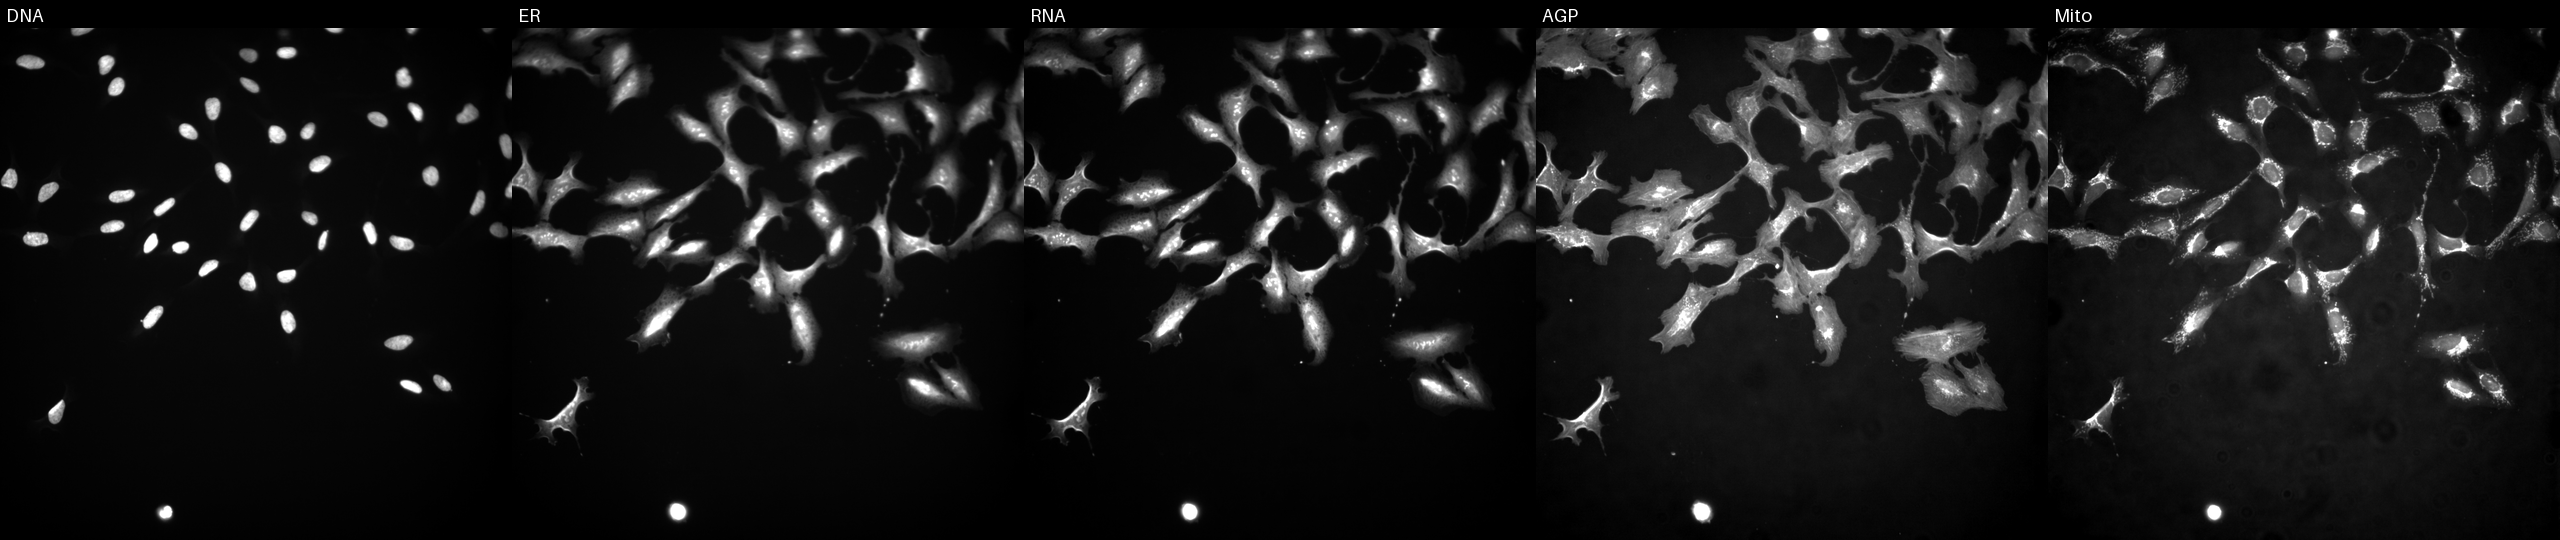
JUMP Cell Painting — ORF plate. U2OS cells transduced with an ORF construct for GATA3 (JUMP id JCP2022_914424). From left to right: DNA (nuclei); ER (endoplasmic reticulum); RNA (nucleoli and cytoplasmic RNA); AGP (actin cytoskeleton, Golgi, and plasma membrane); Mito (mitochondria). Source 4, plate BR00117035, well D16.